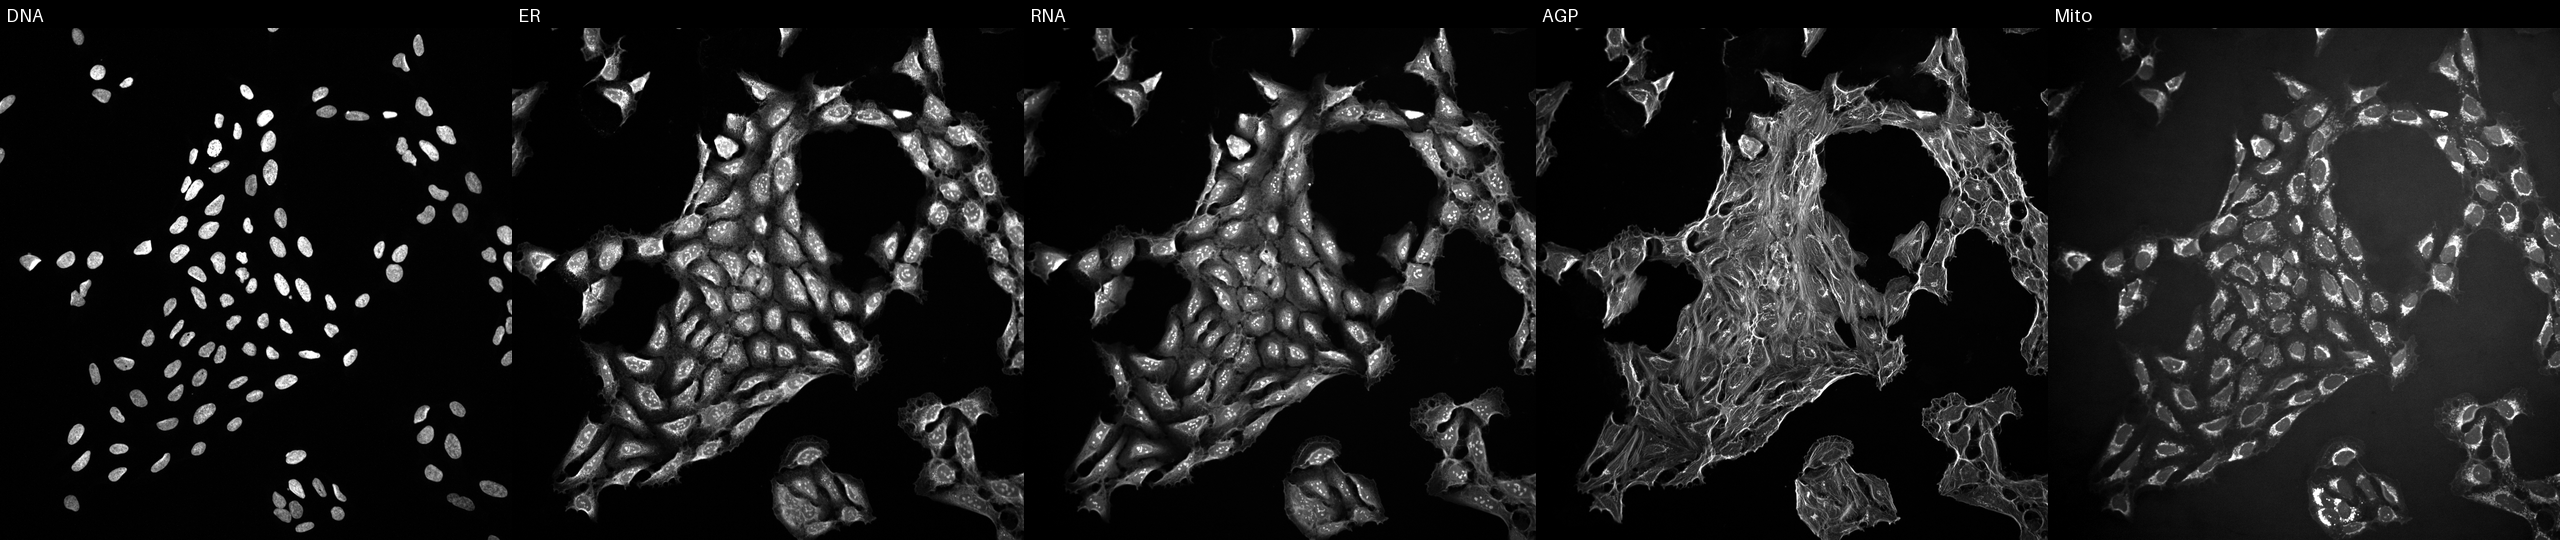
This image strip shows the five Cell Painting channels for a single field of U2OS cells treated with a small-molecule compound. The five panels, left to right, show DNA, ER, RNA, AGP, and Mito. Source 10, plate Dest210726-160150, well N16.